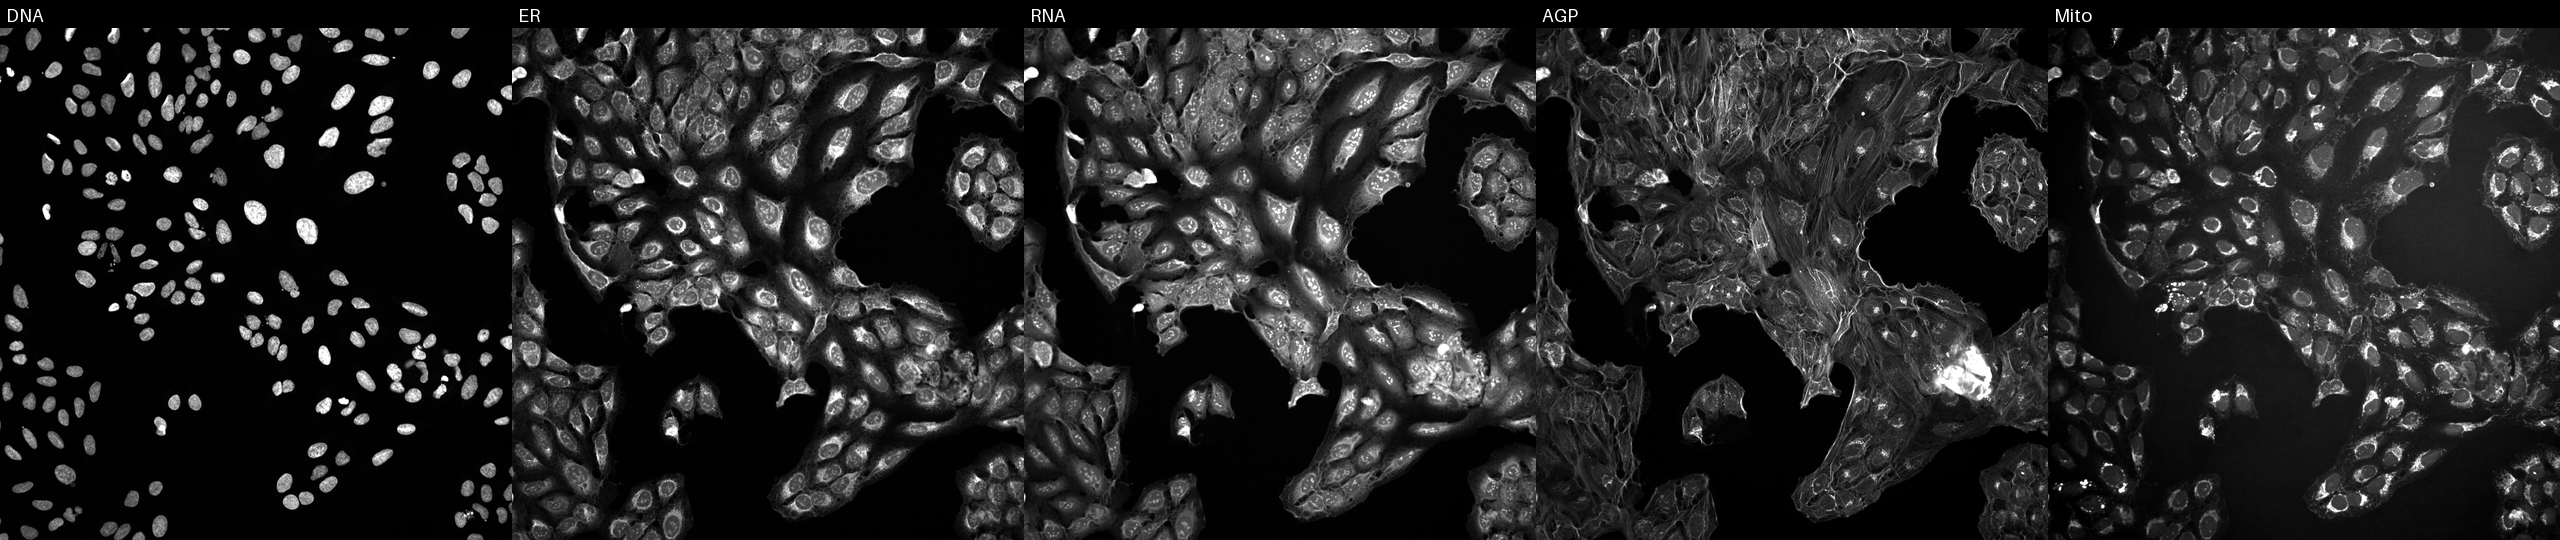
U2OS cells, Cell Painting assay, untreated (empty-well control). Channels (left→right): DNA, ER, RNA, AGP, and Mito. Each panel is percentile-stretched 16-bit fluorescence.